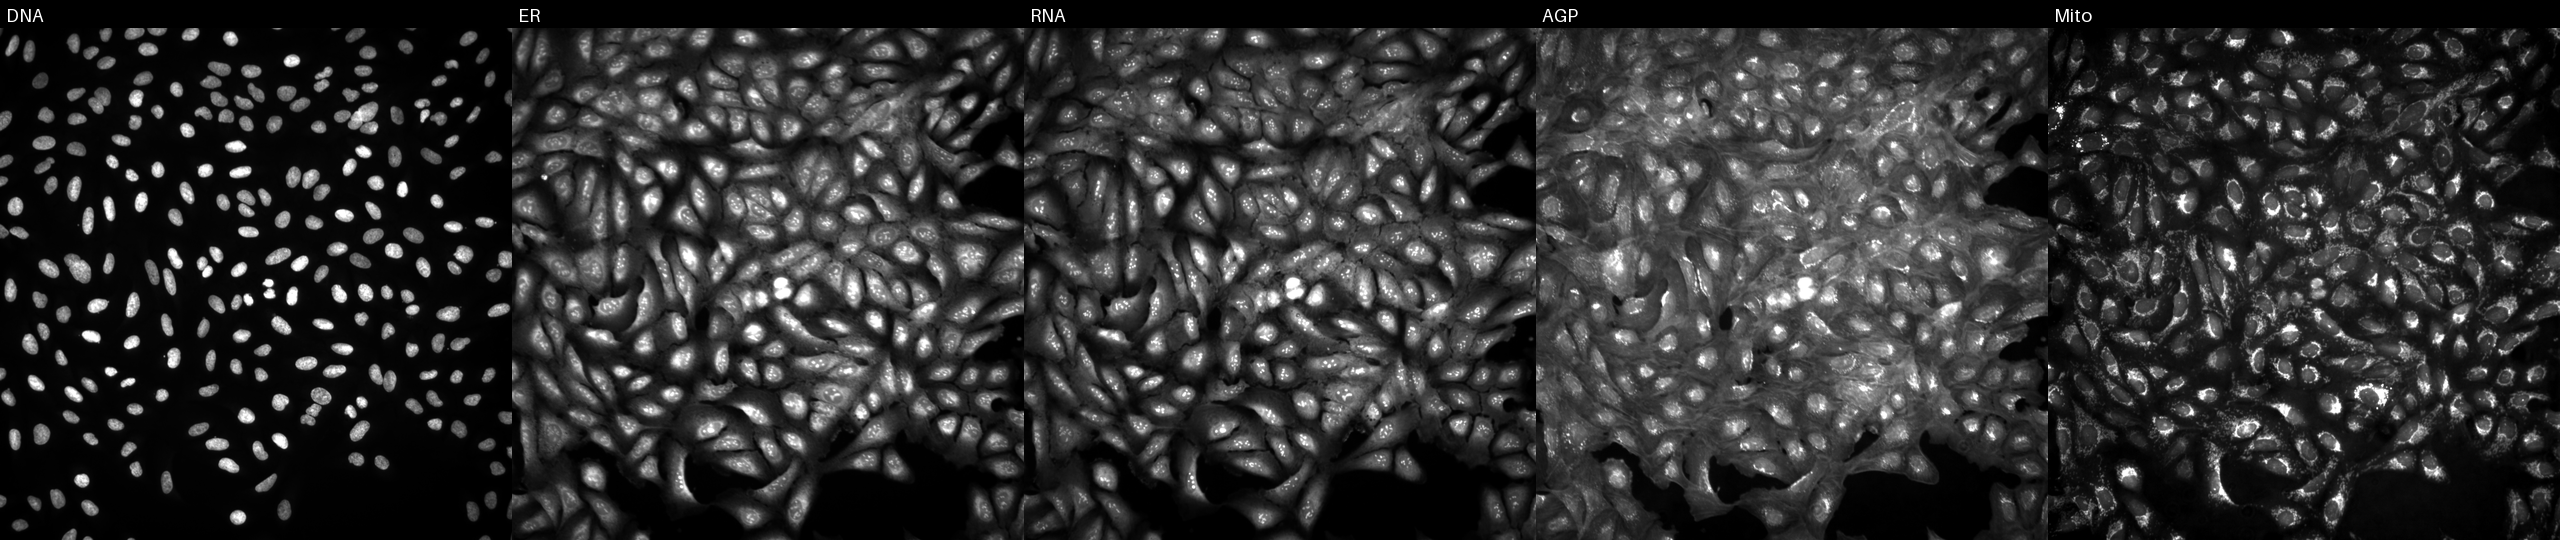
Five-channel Cell Painting image of U2OS cells untreated (empty-well control). Panels show, left to right, DNA, ER, RNA, AGP, and Mito. Source 4, plate BR00124793, well B02.